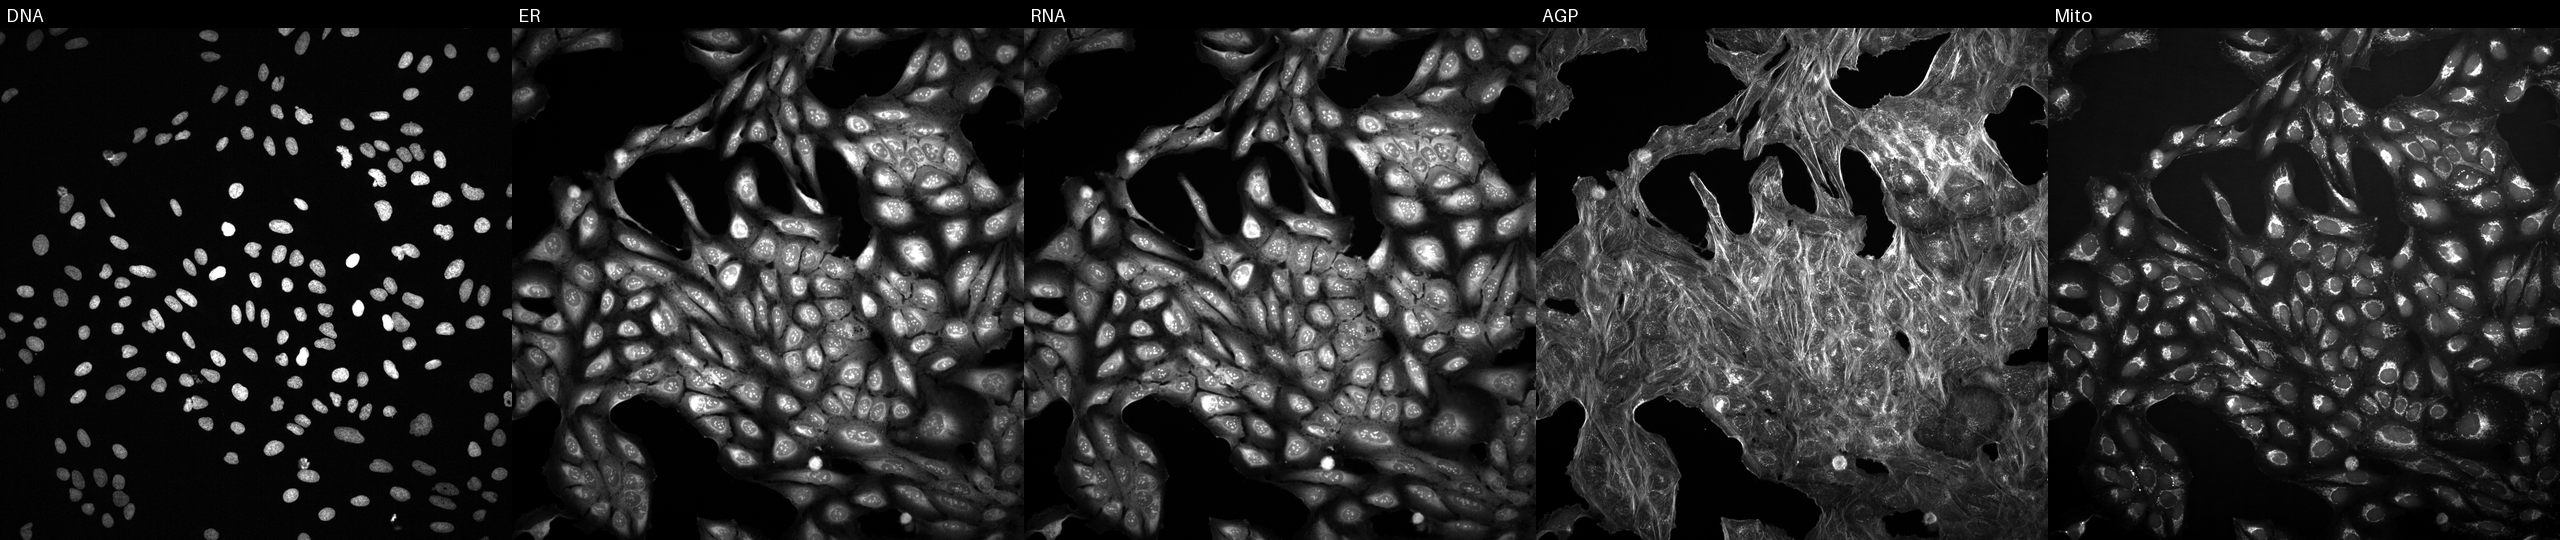
High-content fluorescence microscopy (Cell Painting). Cell line: U2OS. Perturbation: treated with DMSO vehicle only (negative control). The five panels, left to right, show Hoechst 33342, concanavalin A, SYTO 14, phalloidin and WGA, MitoTracker. Source 2, plate 1053597936, well E13.